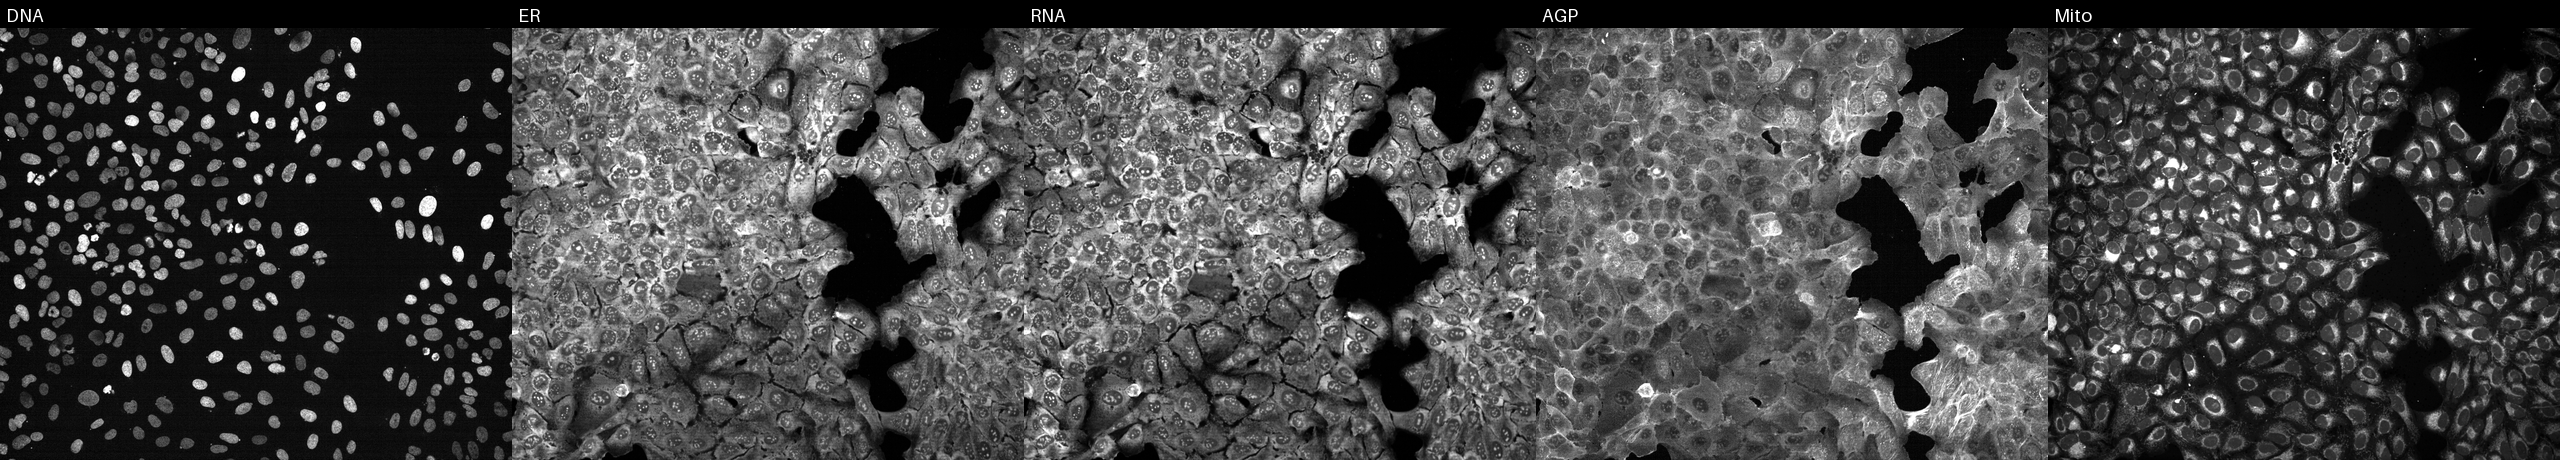
JUMP Cell Painting — CRISPR plate. U2OS cells CRISPR-edited to disrupt PRSS54 (JUMP id JCP2022_805595). The five panels, left to right, show DNA (nuclei); ER (endoplasmic reticulum); RNA (nucleoli and cytoplasmic RNA); AGP (actin cytoskeleton, Golgi, and plasma membrane); Mito (mitochondria). Source 13, plate CP-CC9-R2-01, well A20.